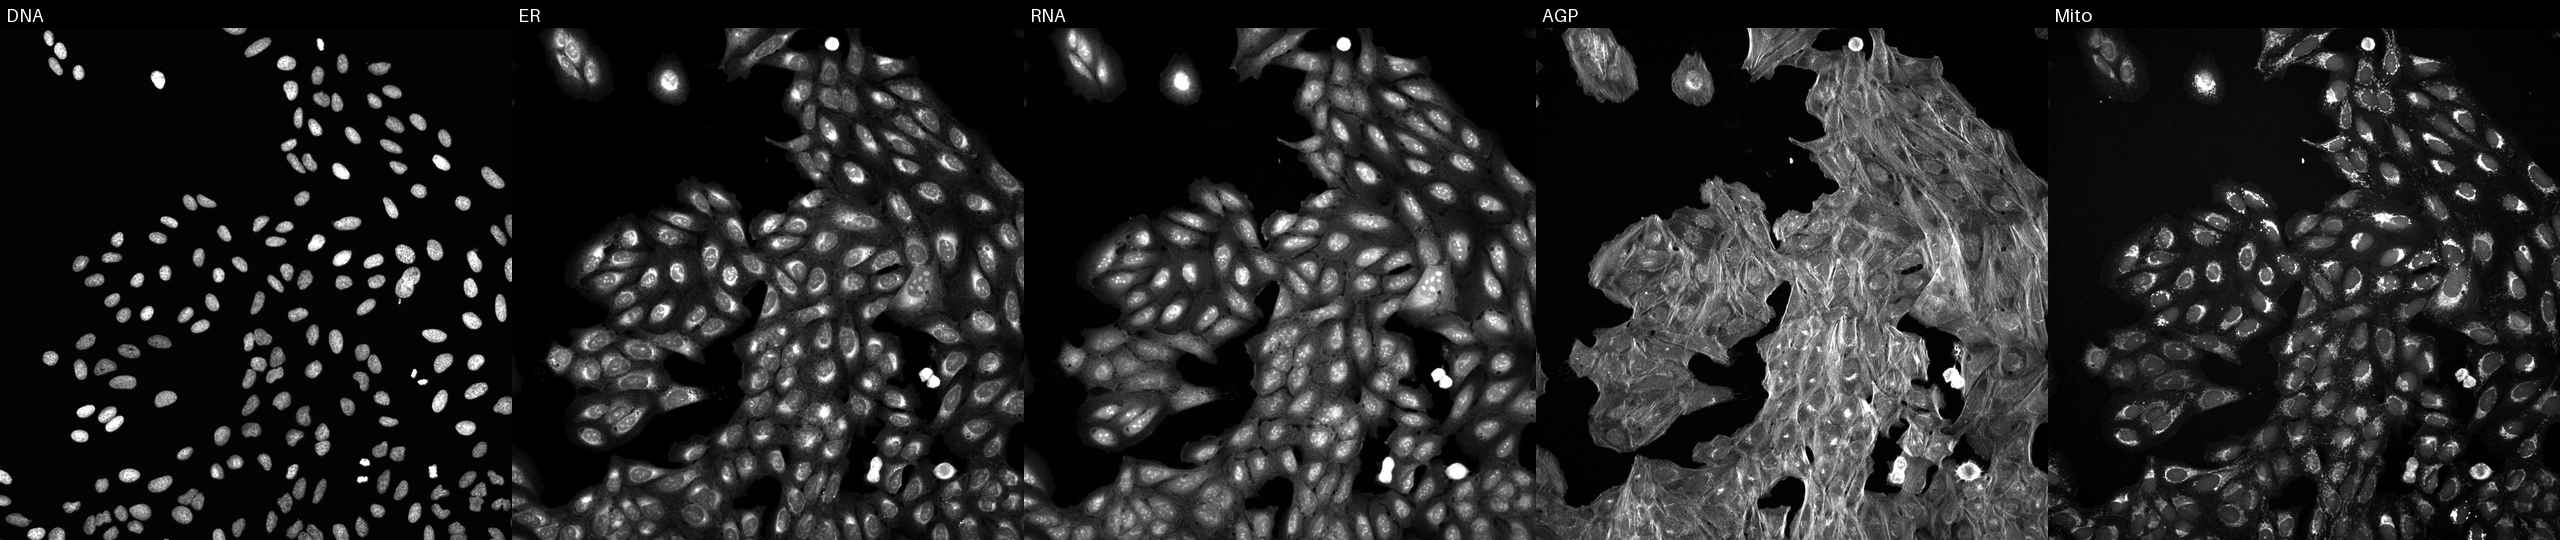
High-content fluorescence microscopy (Cell Painting). Cell line: U2OS. Perturbation: exposed to DMSO alone as a negative control (JUMP id JCP2022_033924). Panels show, left to right, DNA, ER, RNA, AGP, and Mito. Source 6, plate 110000293083, well E02.